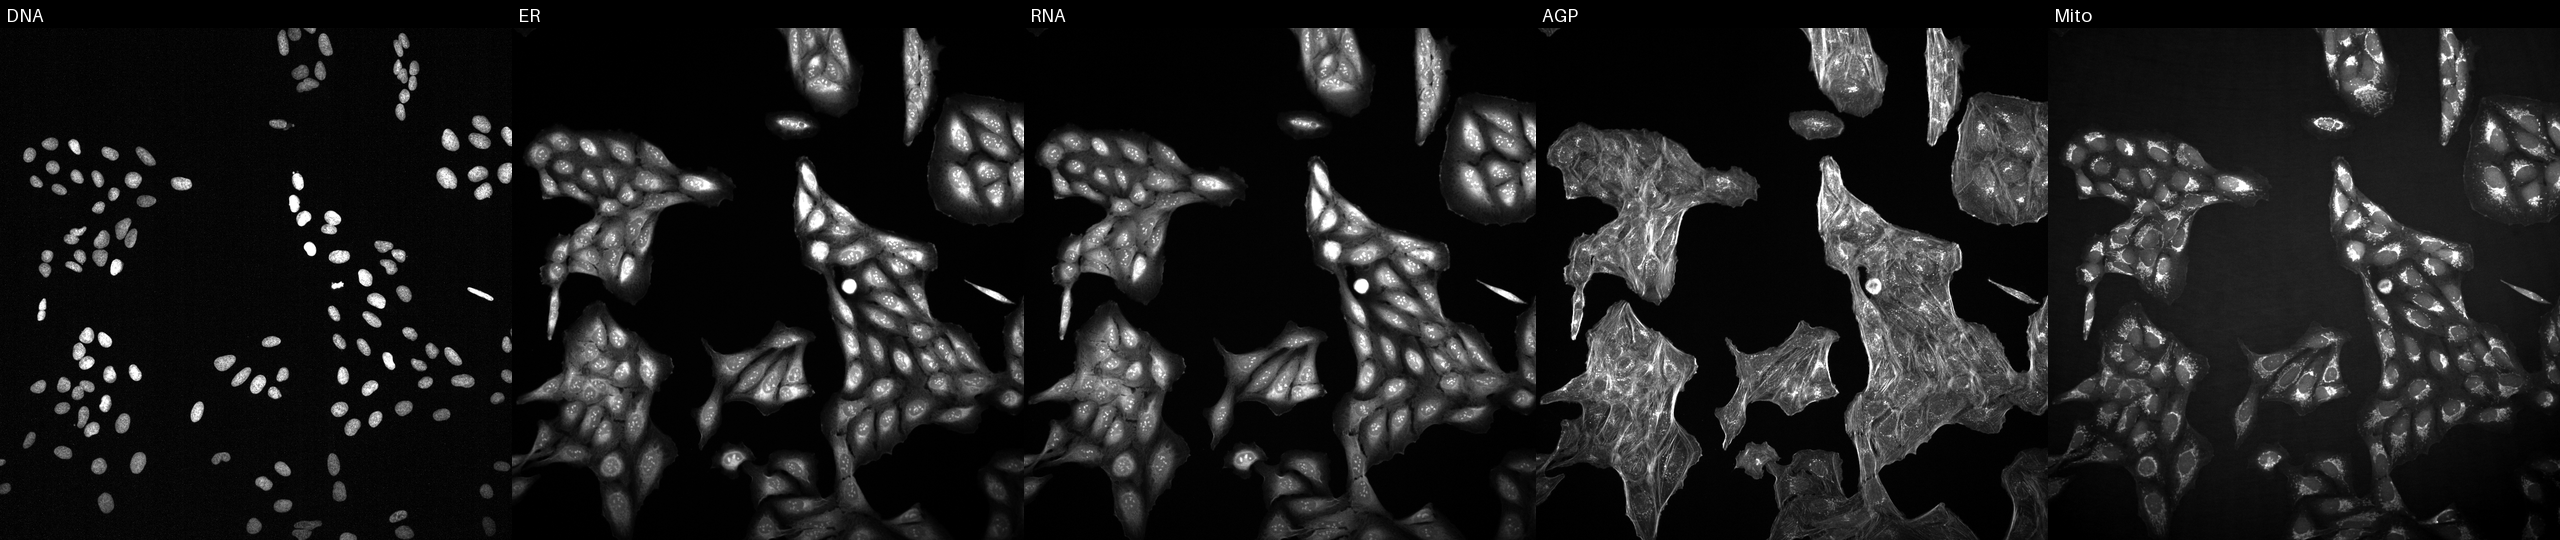
U2OS cells, Cell Painting assay, treated with a small-molecule compound (InChIKey RNSLRQNDXRSASX-UHFFFAOYSA-N) [SMILES: Cc1nn(C)c2[nH]c(=NNC(=O)N=c3cc(Cl)[nH]c(Cl)c3)cc(C(C)C)c12] (JUMP id JCP2022_079562). From left to right: Hoechst 33342, concanavalin A, SYTO 14, phalloidin and WGA, MitoTracker. Each panel is percentile-stretched 16-bit fluorescence. Source 2, plate 1053600674, well A15.